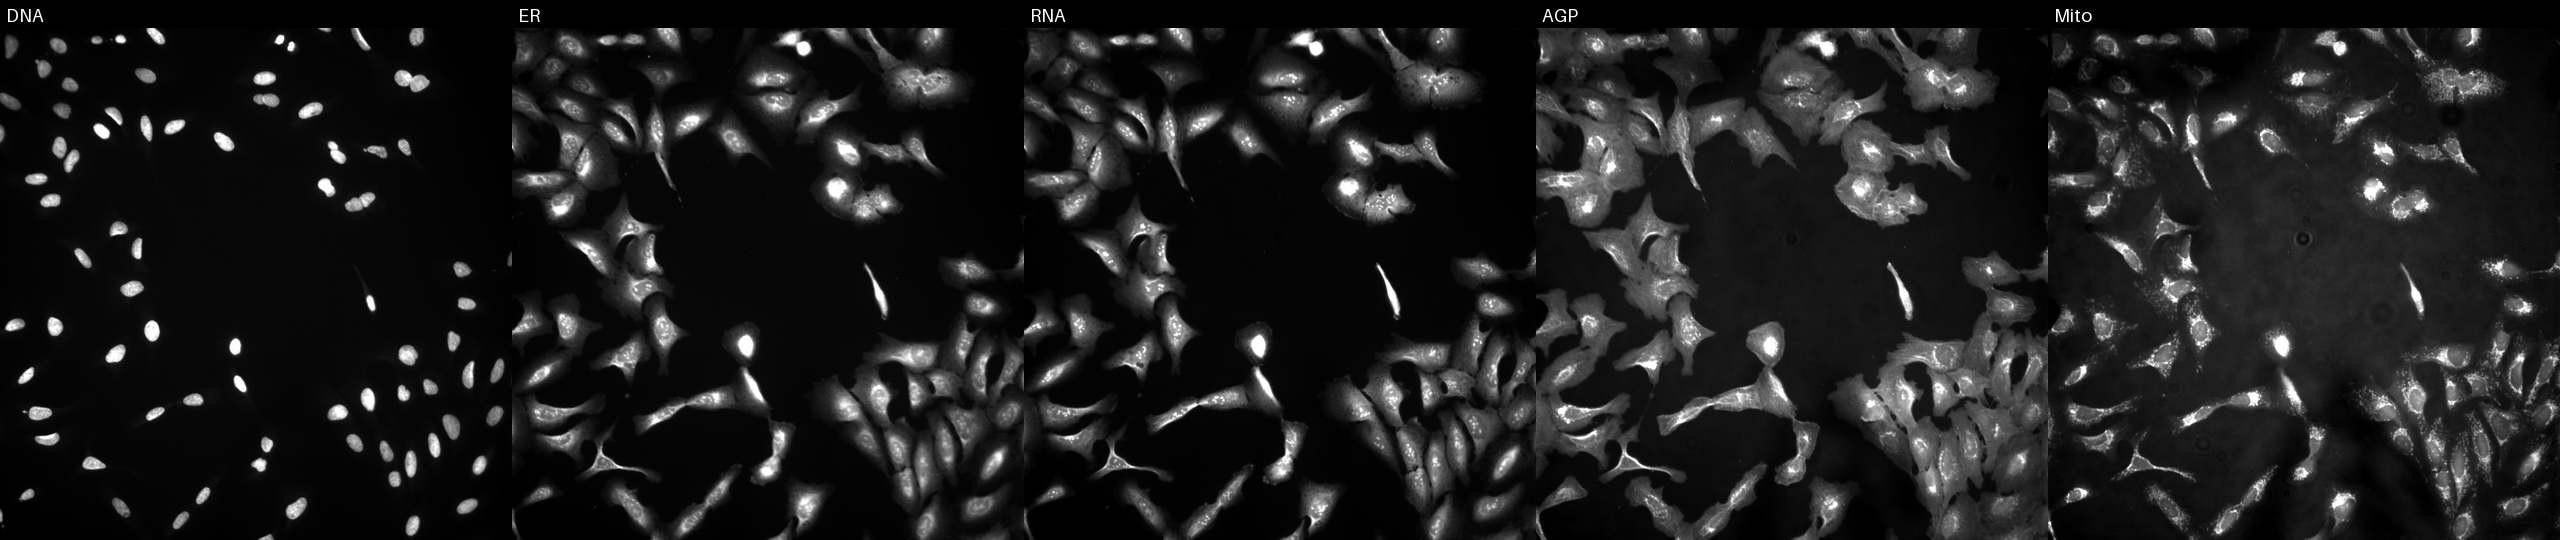
This image strip shows the five Cell Painting channels for a single field of U2OS cells expressing eGFP (ORF positive control). From left to right: DNA (nuclei); ER (endoplasmic reticulum); RNA (nucleoli and cytoplasmic RNA); AGP (actin cytoskeleton, Golgi, and plasma membrane); Mito (mitochondria).